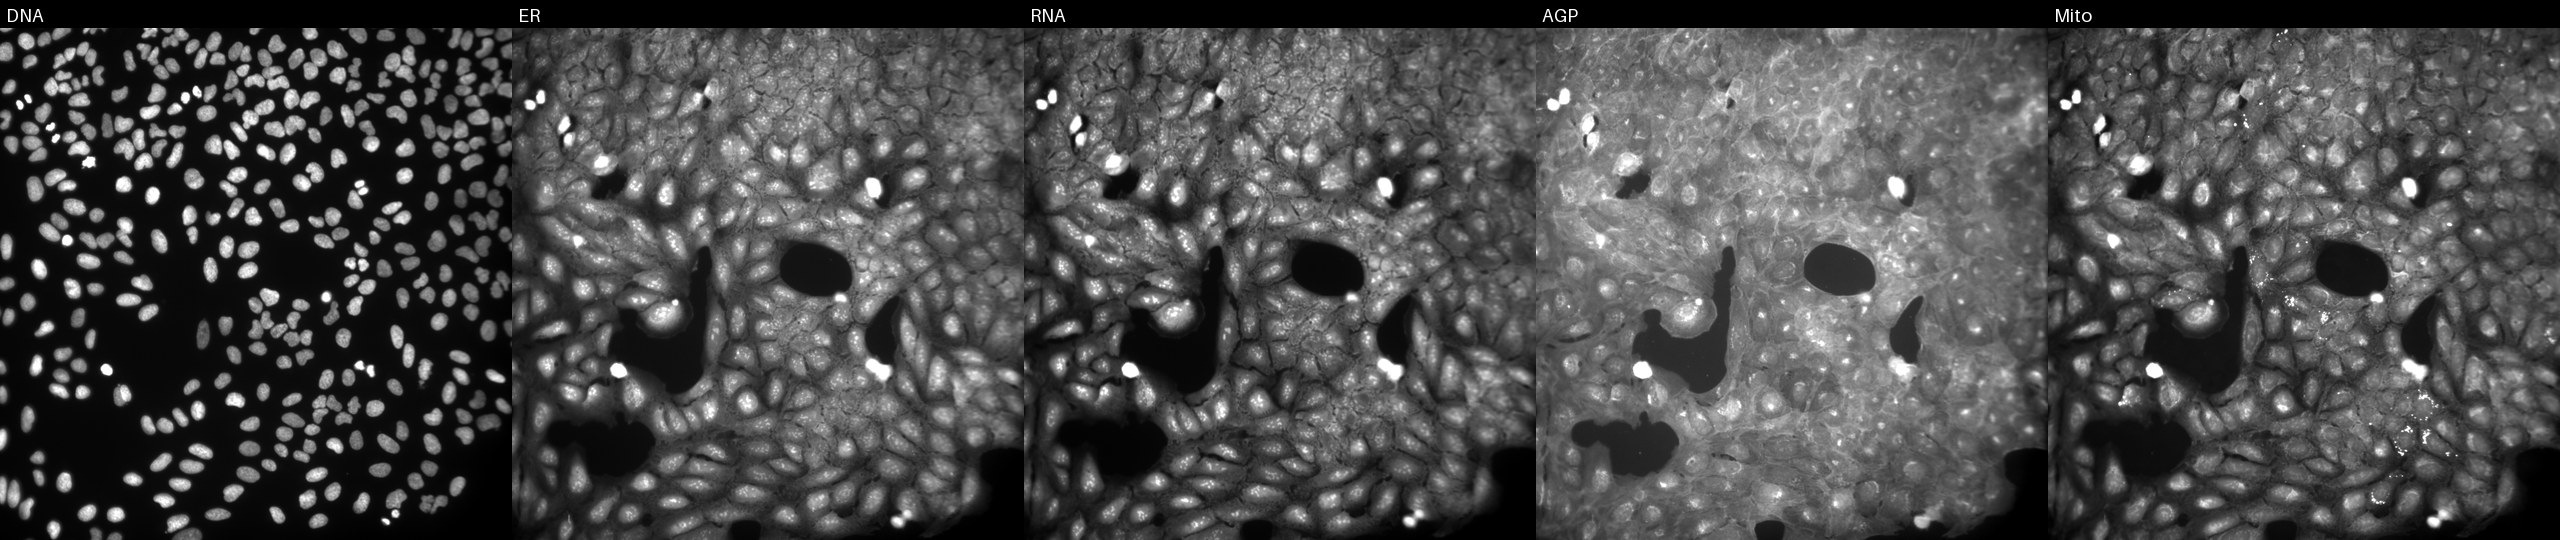
U2OS cells, Cell Painting assay, perturbed with a small-molecule compound (JUMP id JCP2022_042418). Channels (left→right): DNA, ER, RNA, AGP, and Mito. Each panel is percentile-stretched 16-bit fluorescence. Source 9, plate GR00003381, well E45.